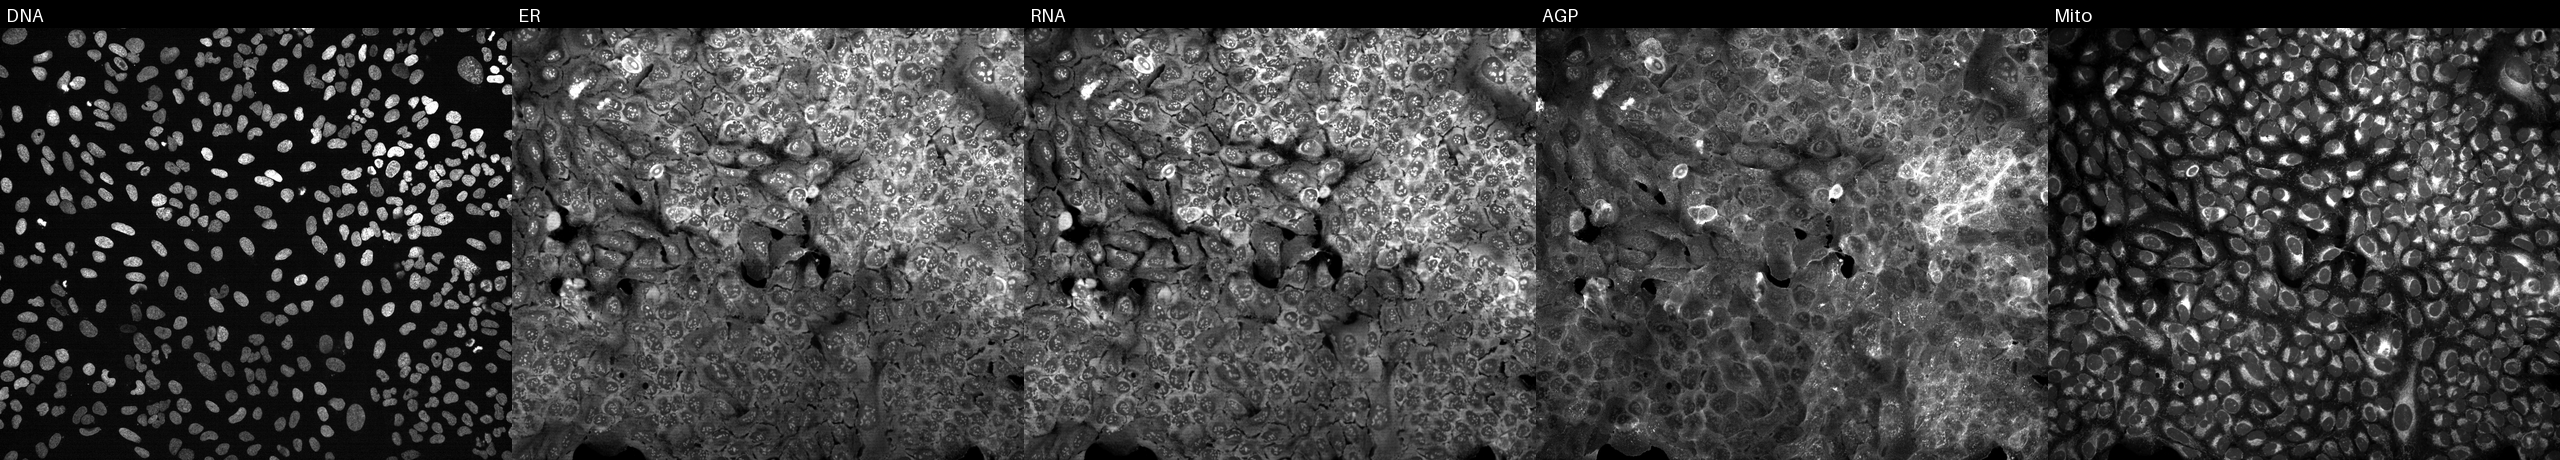
U2OS cells, Cell Painting assay, following CRISPR knockout of SP1. The five panels, left to right, show DNA (nuclei); ER (endoplasmic reticulum); RNA (nucleoli and cytoplasmic RNA); AGP (actin cytoskeleton, Golgi, and plasma membrane); Mito (mitochondria). Each panel is percentile-stretched 16-bit fluorescence. Source 13, plate CP-CC9-R6-19, well N08.